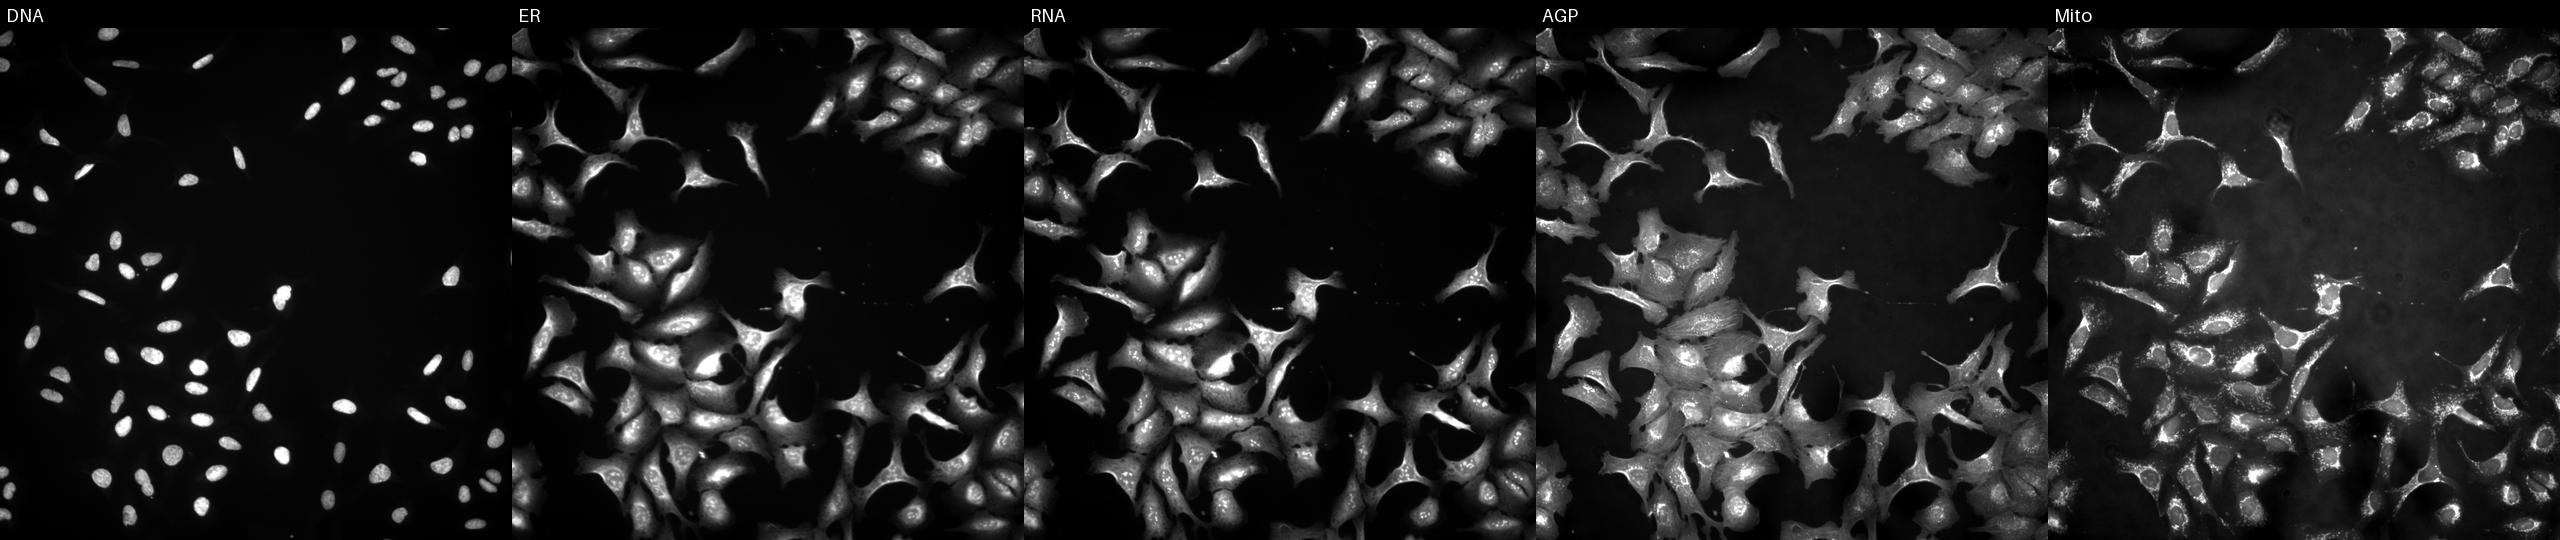
This image strip shows the five Cell Painting channels for a single field of U2OS cells with TXN2 overexpressed (ORF). Panels show, left to right, DNA (nuclei); ER (endoplasmic reticulum); RNA (nucleoli and cytoplasmic RNA); AGP (actin cytoskeleton, Golgi, and plasma membrane); Mito (mitochondria).